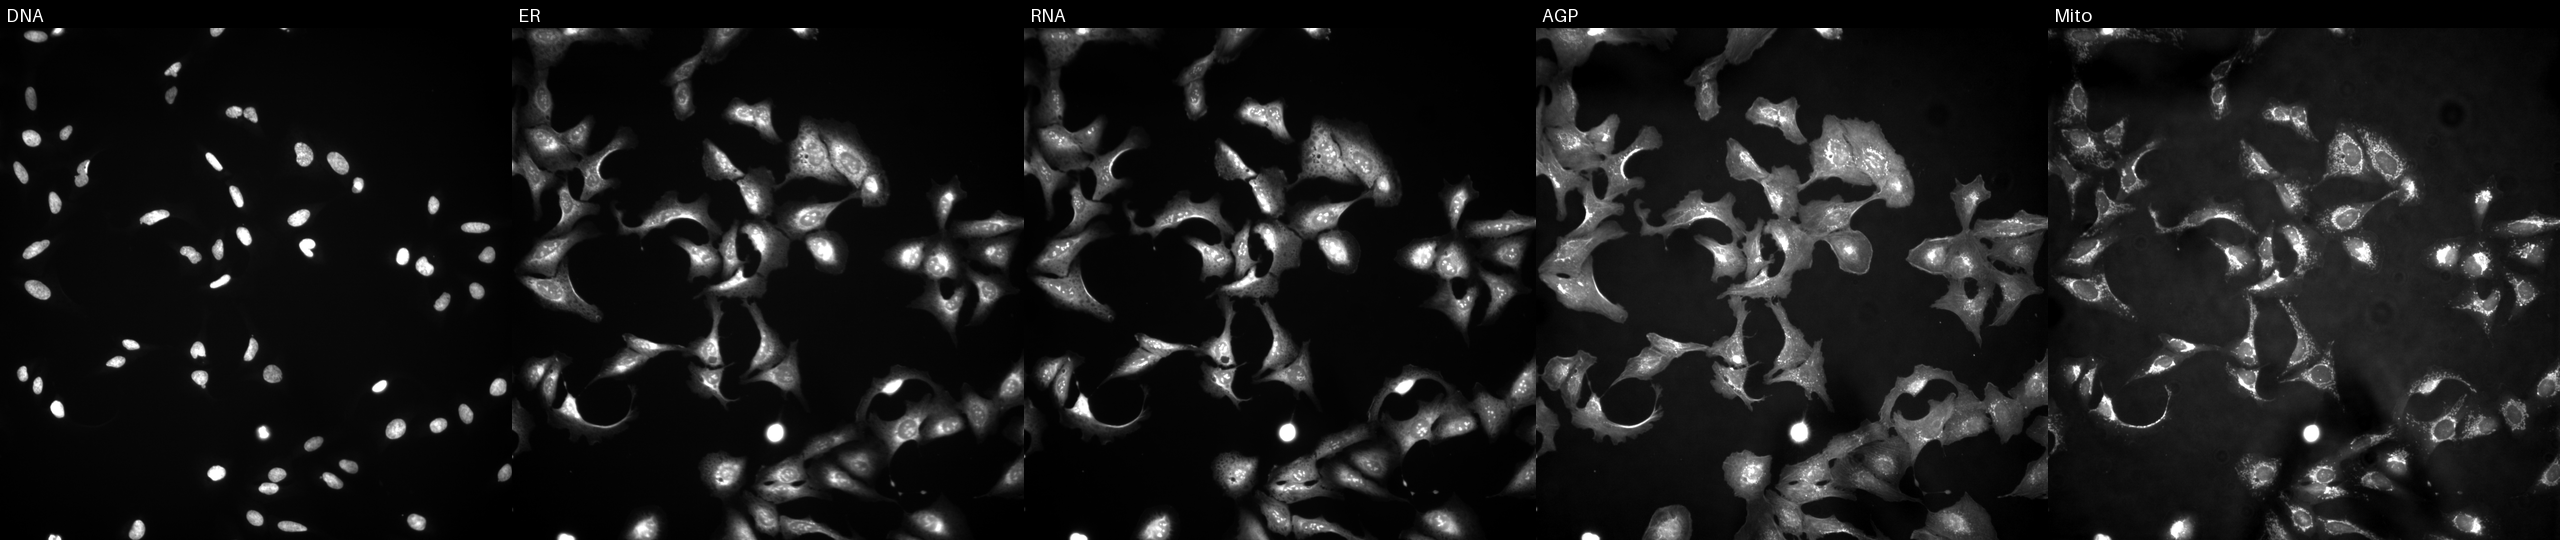
U2OS cells, Cell Painting assay, in an empty control well (no perturbation). Panels show, left to right, DNA, ER, RNA, AGP, and Mito. Each panel is percentile-stretched 16-bit fluorescence.